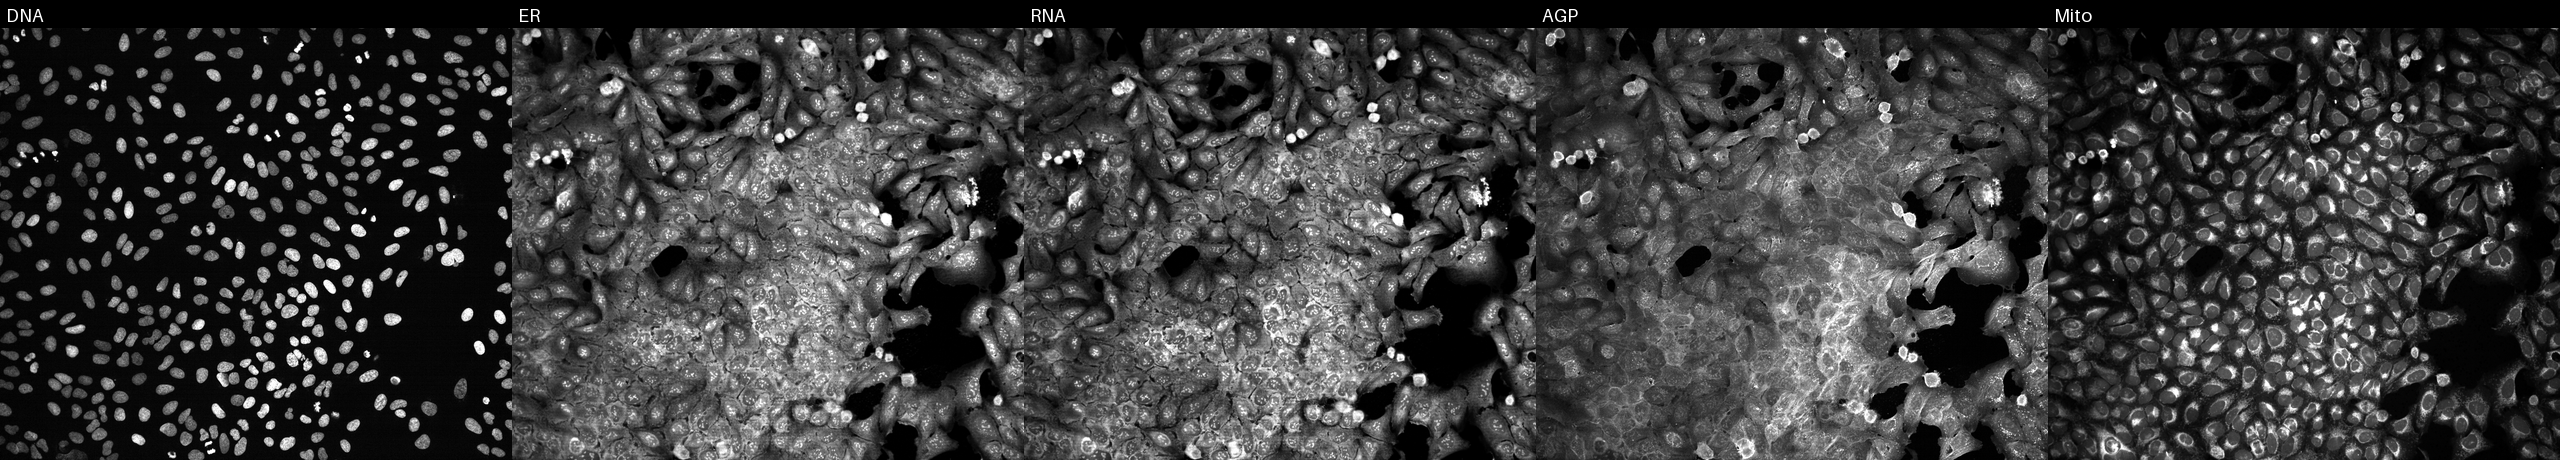
Panels show, left to right, DNA, ER, RNA, AGP, and Mito. U2OS osteosarcoma cells following CRISPR knockout of PCSK5. Cell Painting assay, JUMP-CP dataset. Source 13, plate CP-CC9-R6-19, well H17.